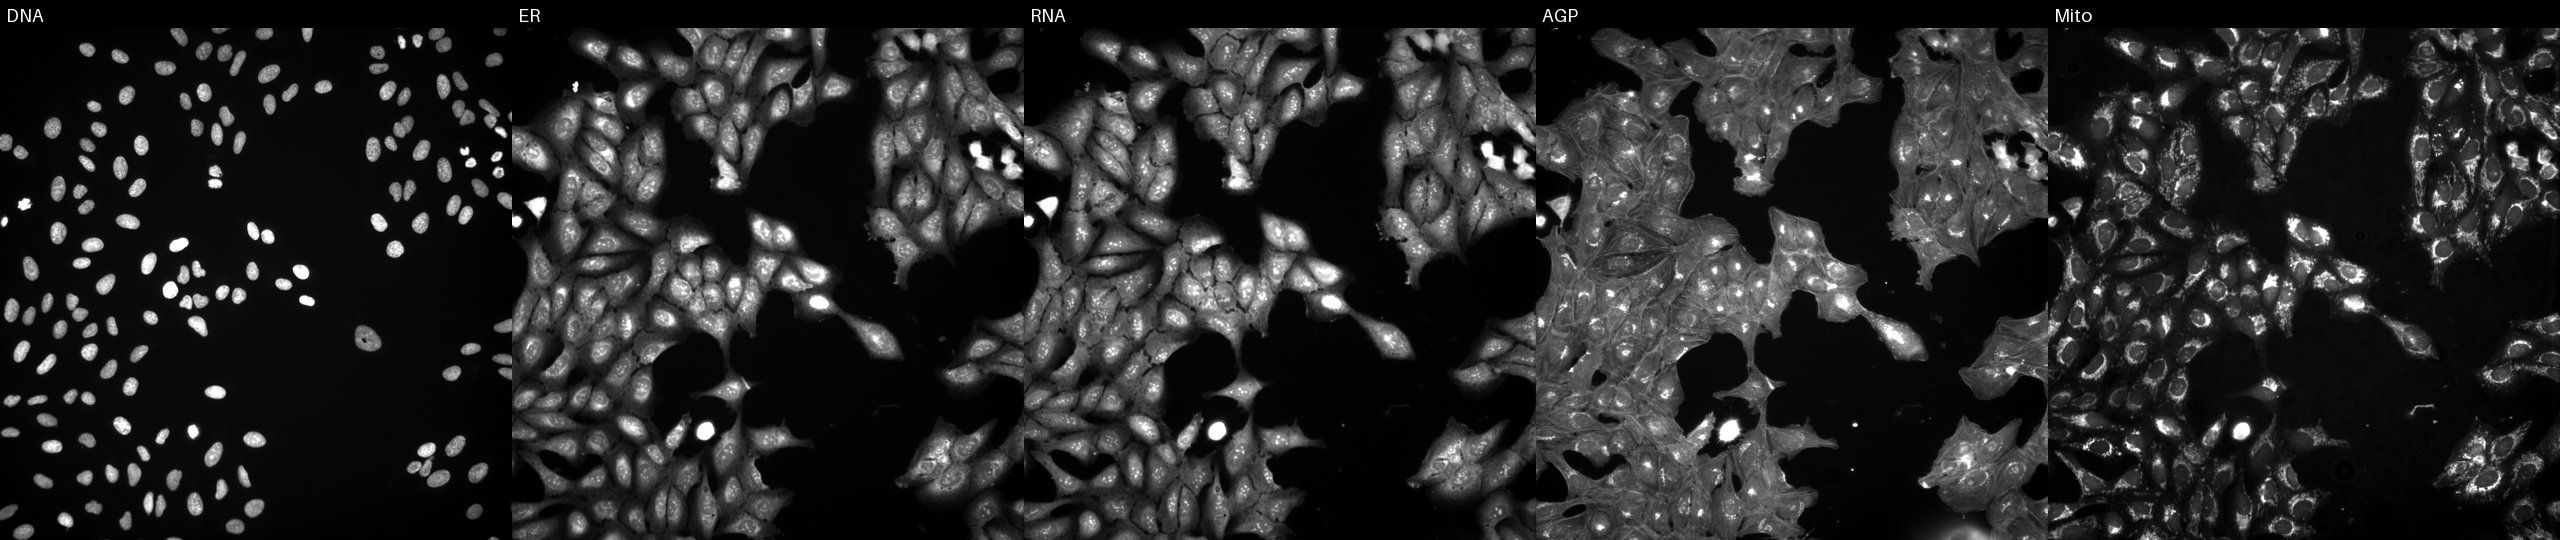
Five-channel Cell Painting image of U2OS cells perturbed with a small-molecule compound (InChIKey ODUOJXZPIYUATO-UHFFFAOYSA-N) [SMILES: CC(=O)SCC(Cc1ccccc1)C(=O)NCC(=O)OCc1ccccc1]. Panels show, left to right, Hoechst 33342, concanavalin A, SYTO 14, phalloidin and WGA, MitoTracker.